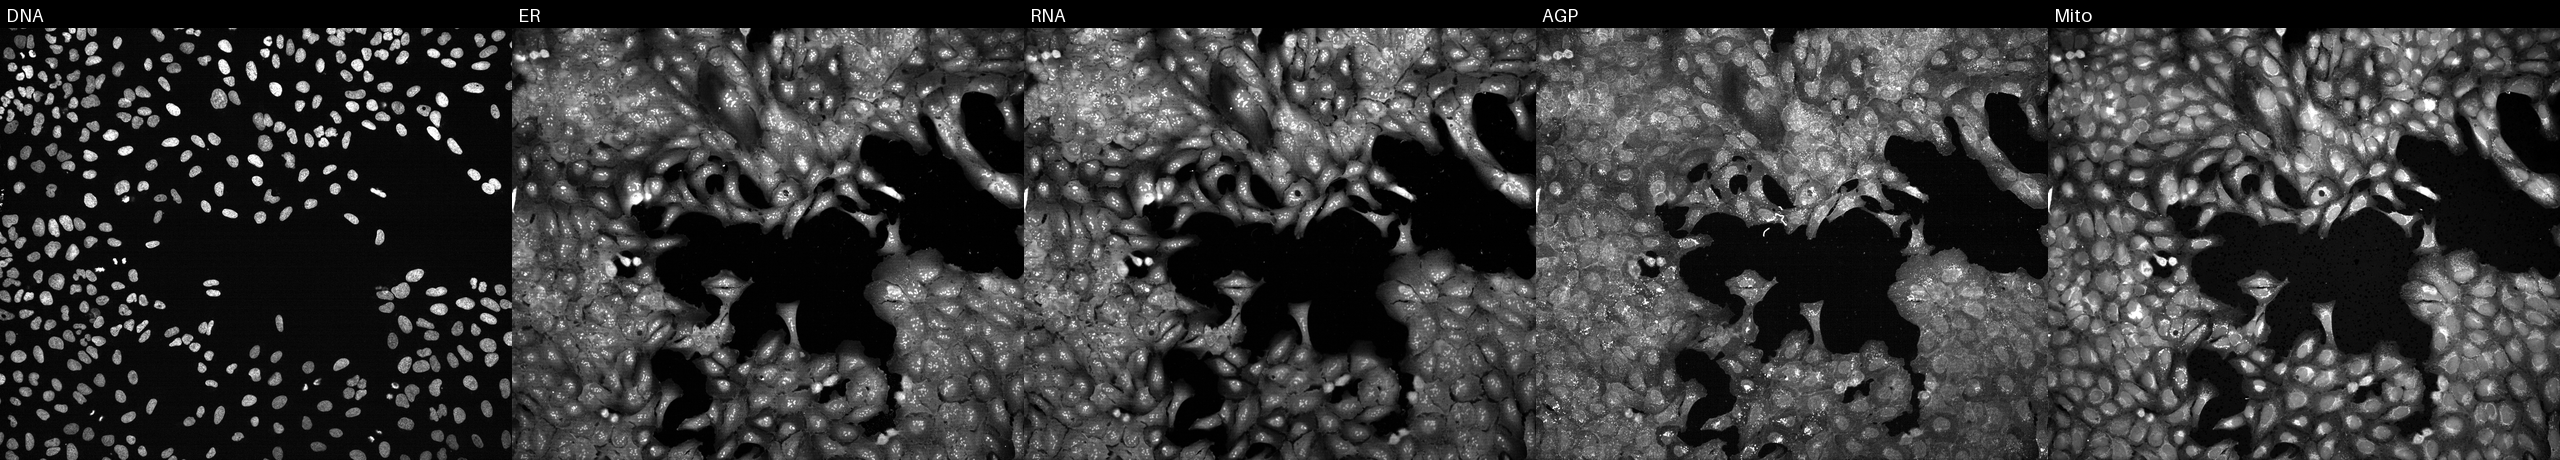
Channels (left→right): Hoechst 33342, concanavalin A, SYTO 14, phalloidin and WGA, MitoTracker. U2OS osteosarcoma cells following CRISPR knockout of PTER. Cell Painting assay, JUMP-CP dataset.